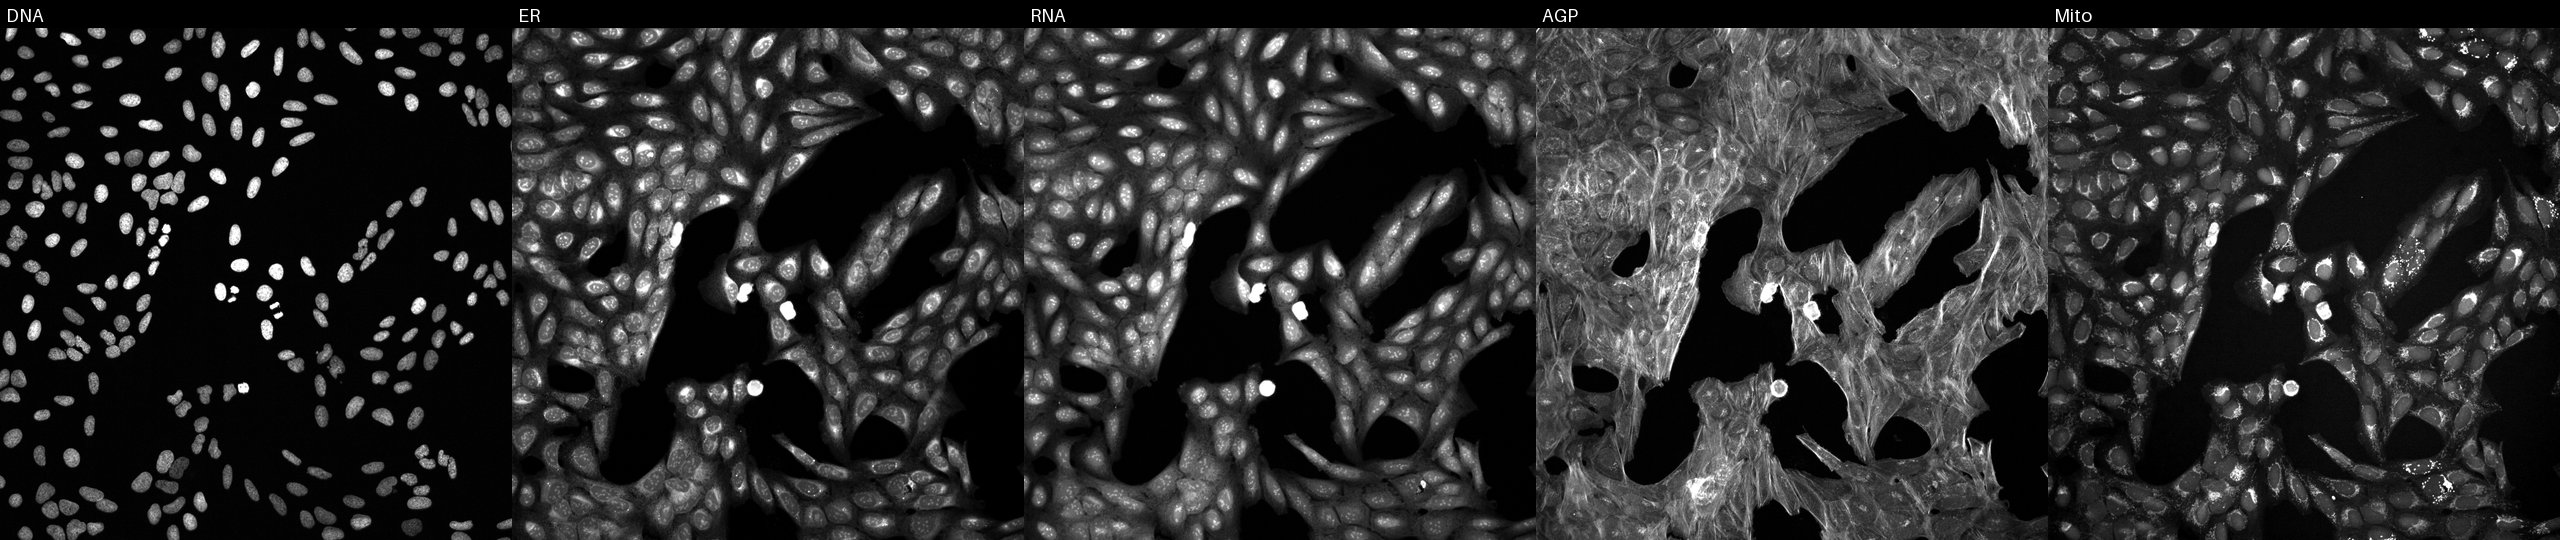
Five-channel Cell Painting image of U2OS cells treated with a small-molecule compound (InChIKey XQLSOXBSRGEQSX-UHFFFAOYSA-N) (JUMP id JCP2022_105352). Panels show, left to right, DNA, ER, RNA, AGP, and Mito. Source 6, plate 110000293083, well N21.